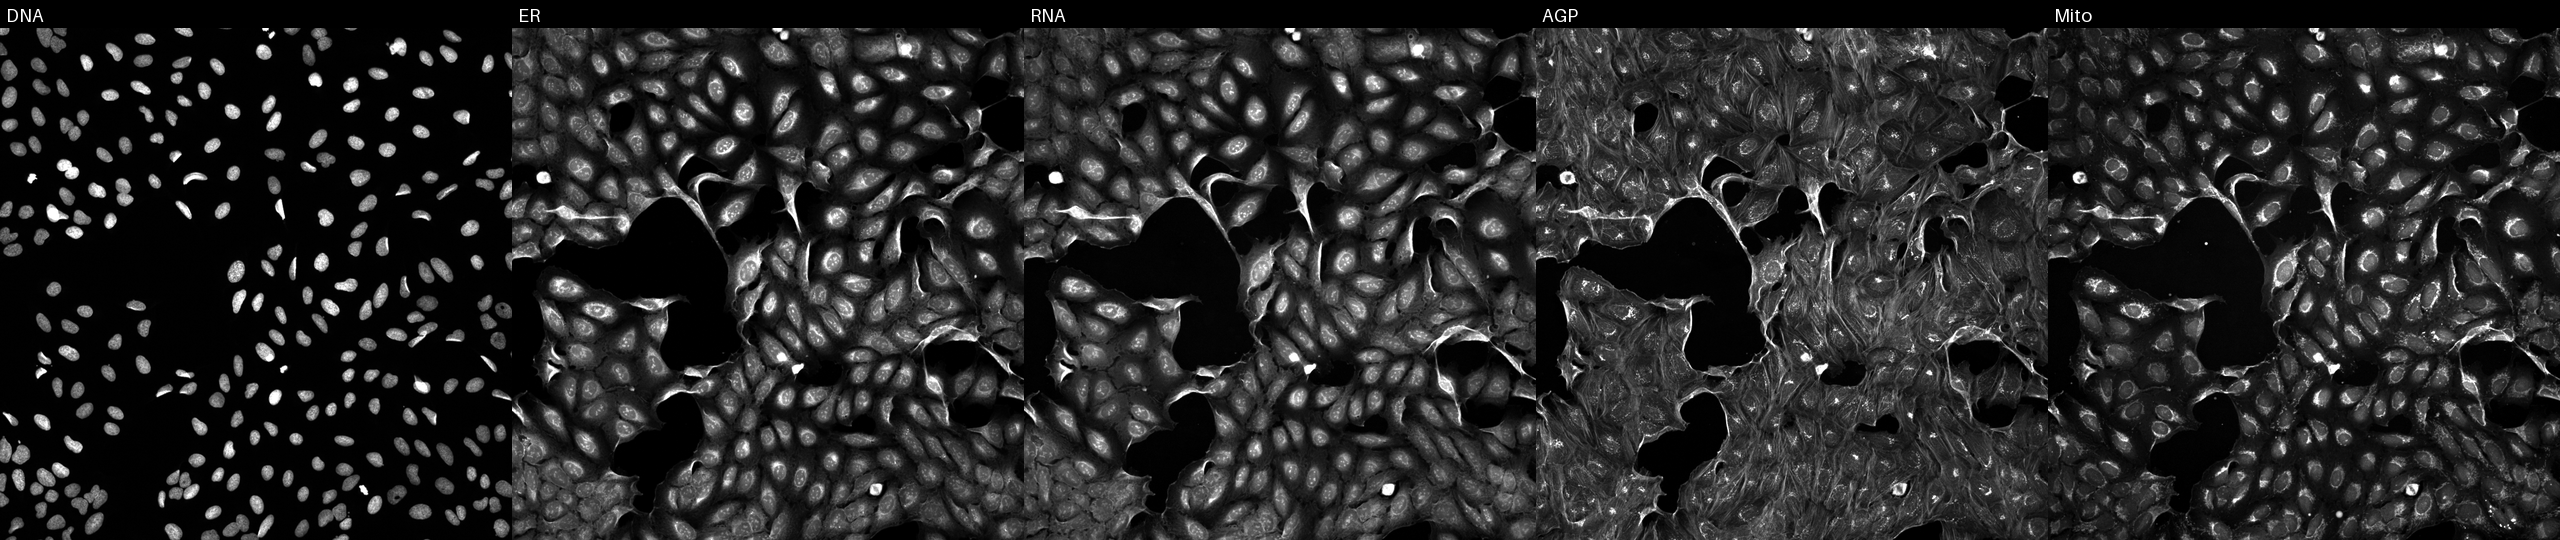
This image strip shows the five Cell Painting channels for a single field of U2OS cells exposed to DMSO alone as a negative control (JUMP id JCP2022_033924). Channels (left→right): DNA, ER, RNA, AGP, and Mito.